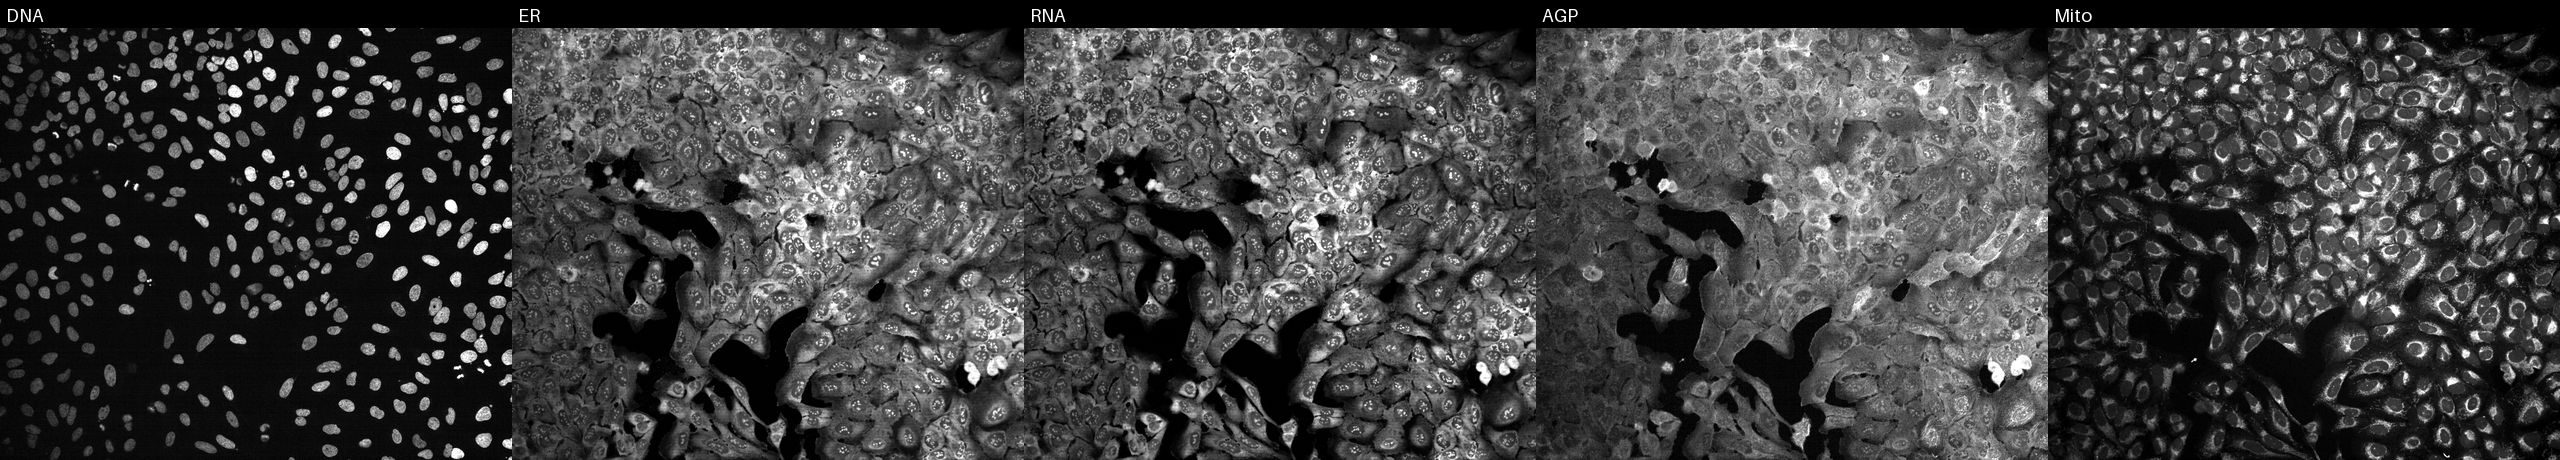
JUMP Cell Painting — CRISPR plate. U2OS cells CRISPR-edited to disrupt UGT1A3. From left to right: DNA, ER, RNA, AGP, and Mito.